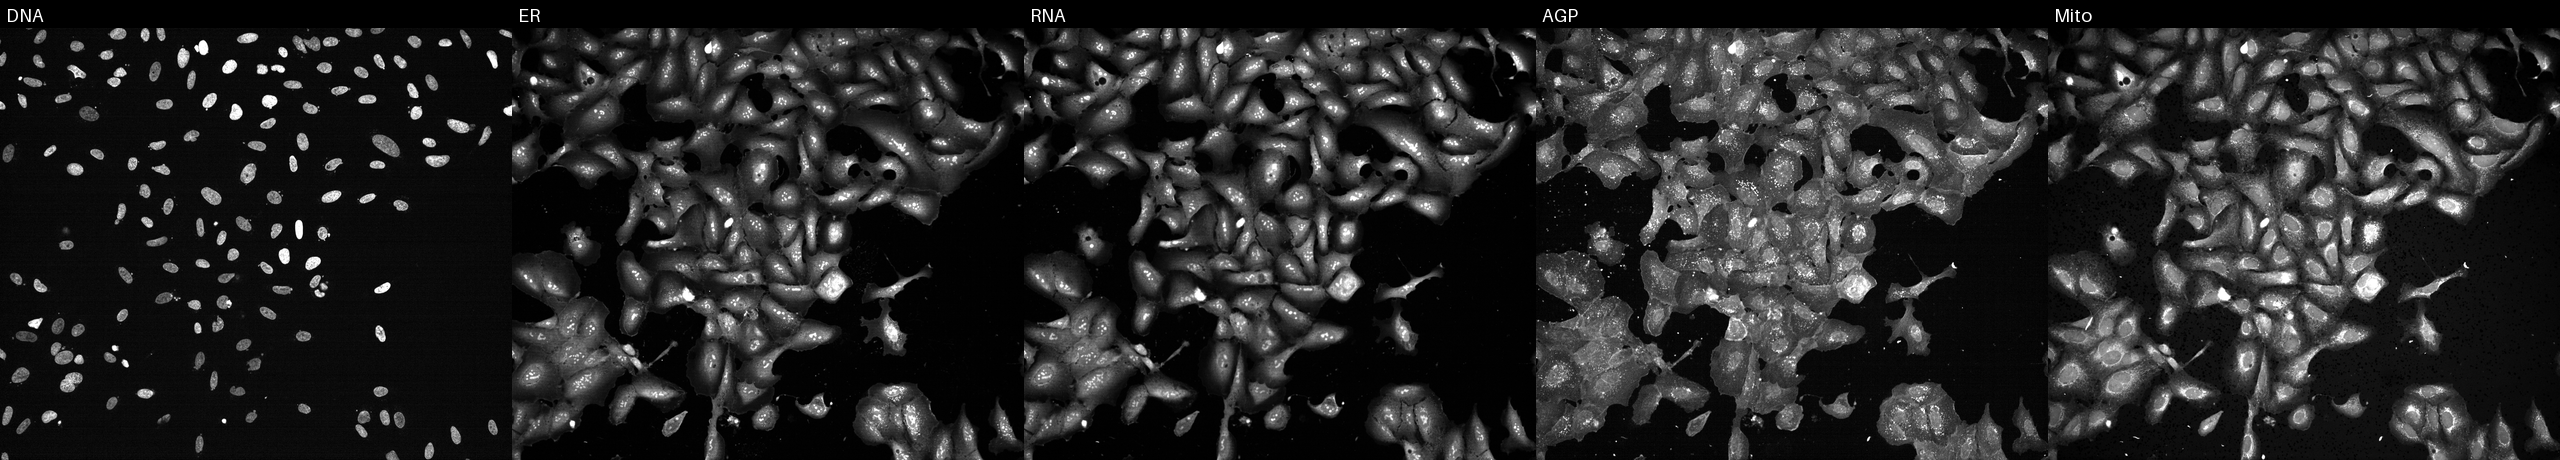
High-content fluorescence microscopy (Cell Painting). Cell line: U2OS. Perturbation: with EIF1 knocked out by CRISPR (JUMP id JCP2022_802040). Channels (left→right): DNA, ER, RNA, AGP, and Mito.